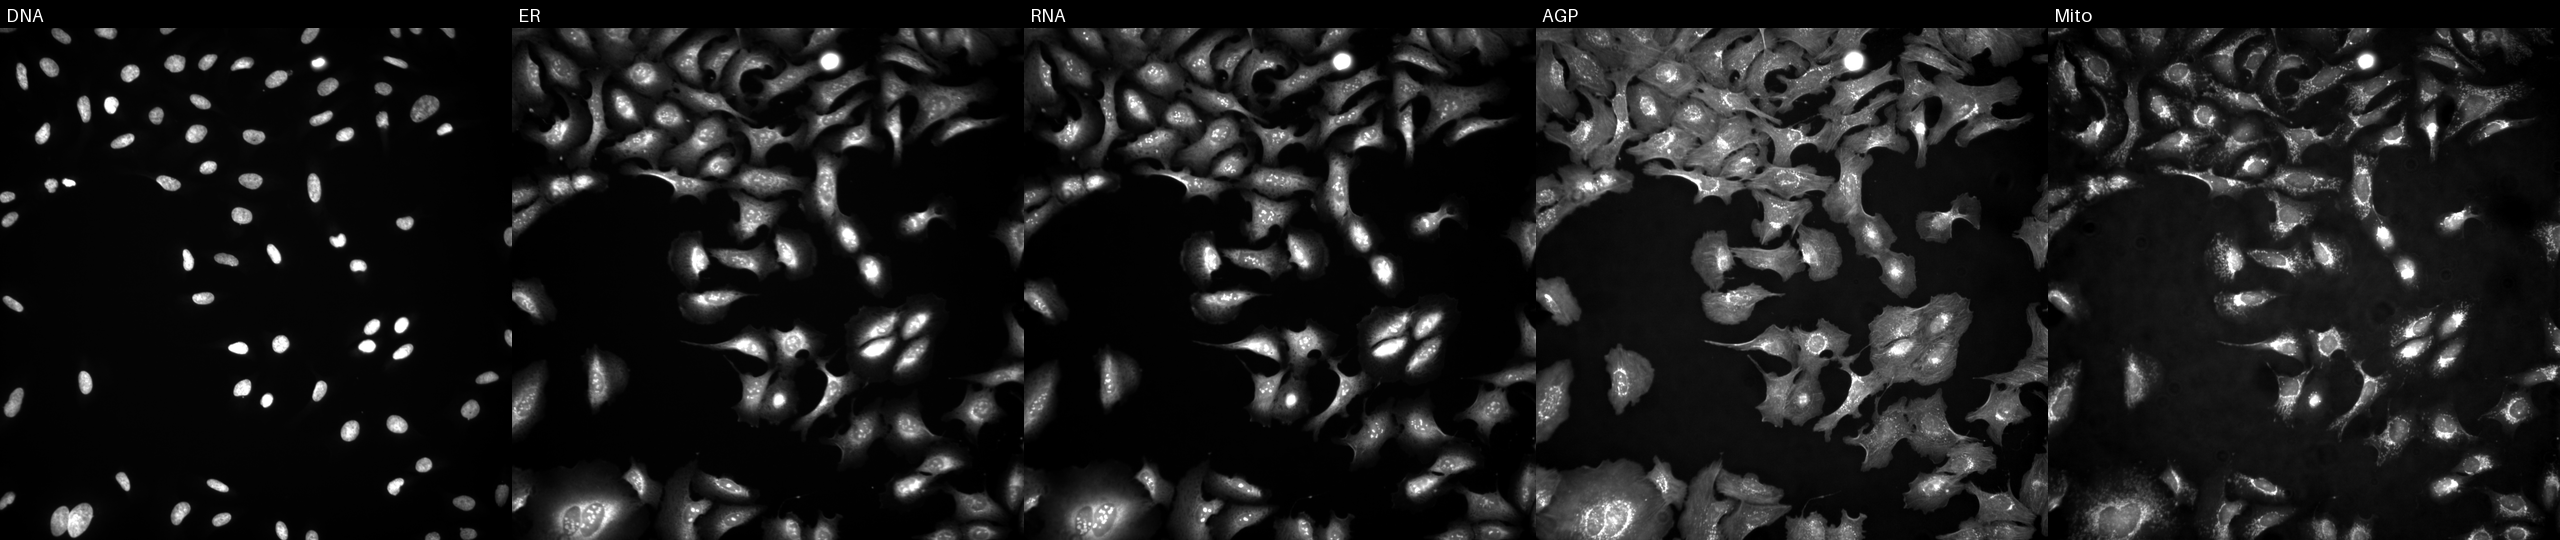
High-content fluorescence microscopy (Cell Painting). Cell line: U2OS. Perturbation: transduced with an ORF construct for PANK1. Panels show, left to right, Hoechst 33342, concanavalin A, SYTO 14, phalloidin and WGA, MitoTracker.